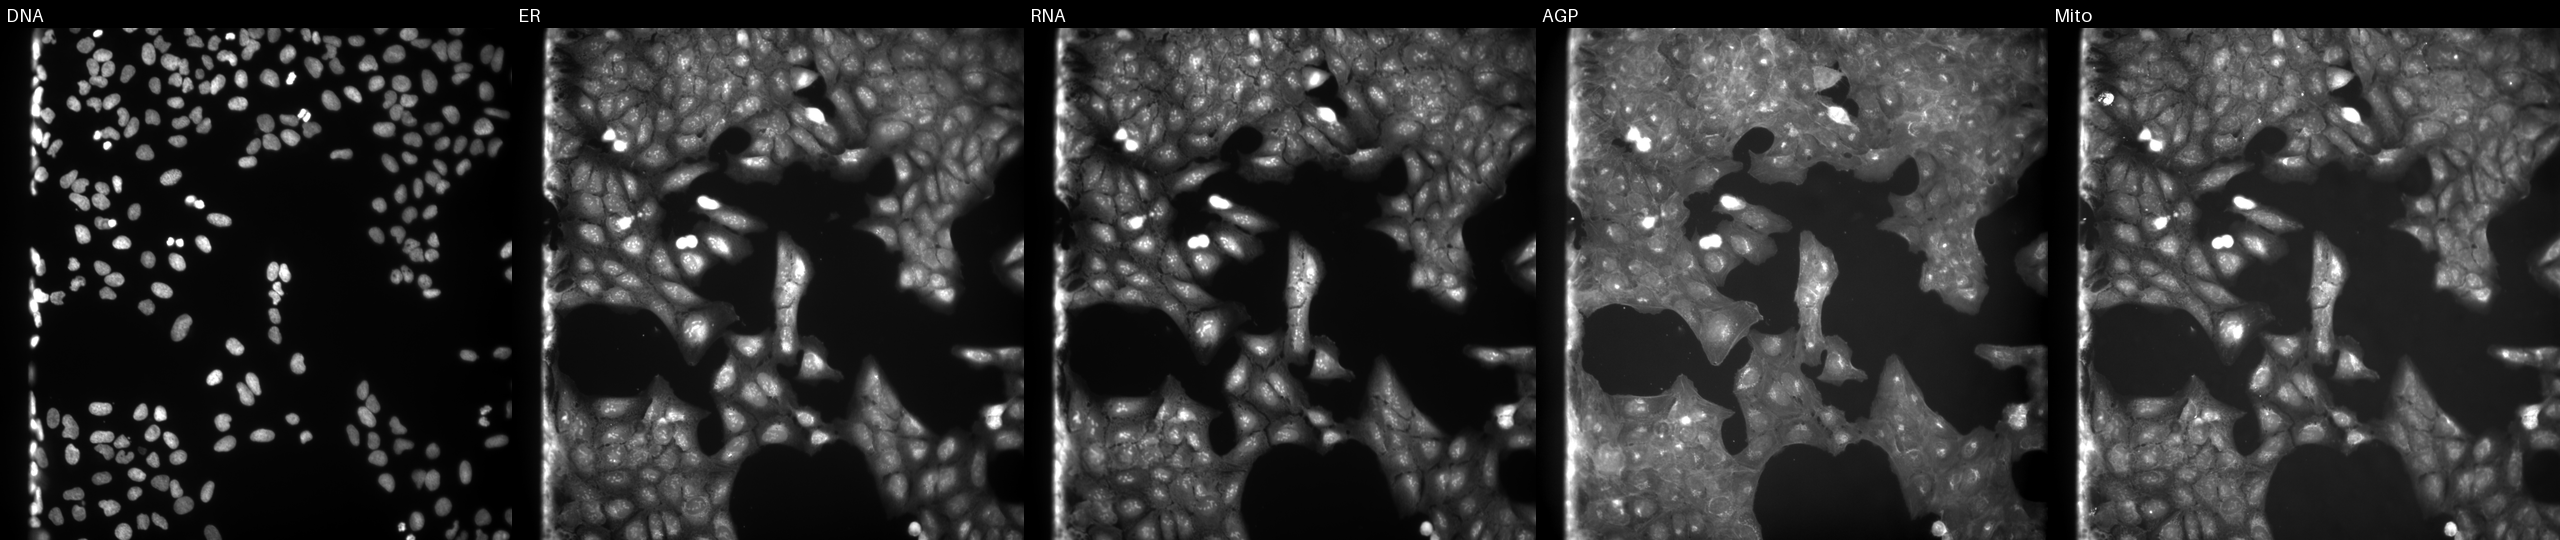
This image strip shows the five Cell Painting channels for a single field of U2OS cells treated with a small-molecule compound (JUMP id JCP2022_020766). Panels show, left to right, DNA (nuclei); ER (endoplasmic reticulum); RNA (nucleoli and cytoplasmic RNA); AGP (actin cytoskeleton, Golgi, and plasma membrane); Mito (mitochondria). Source 9, plate GR00003382, well H04.